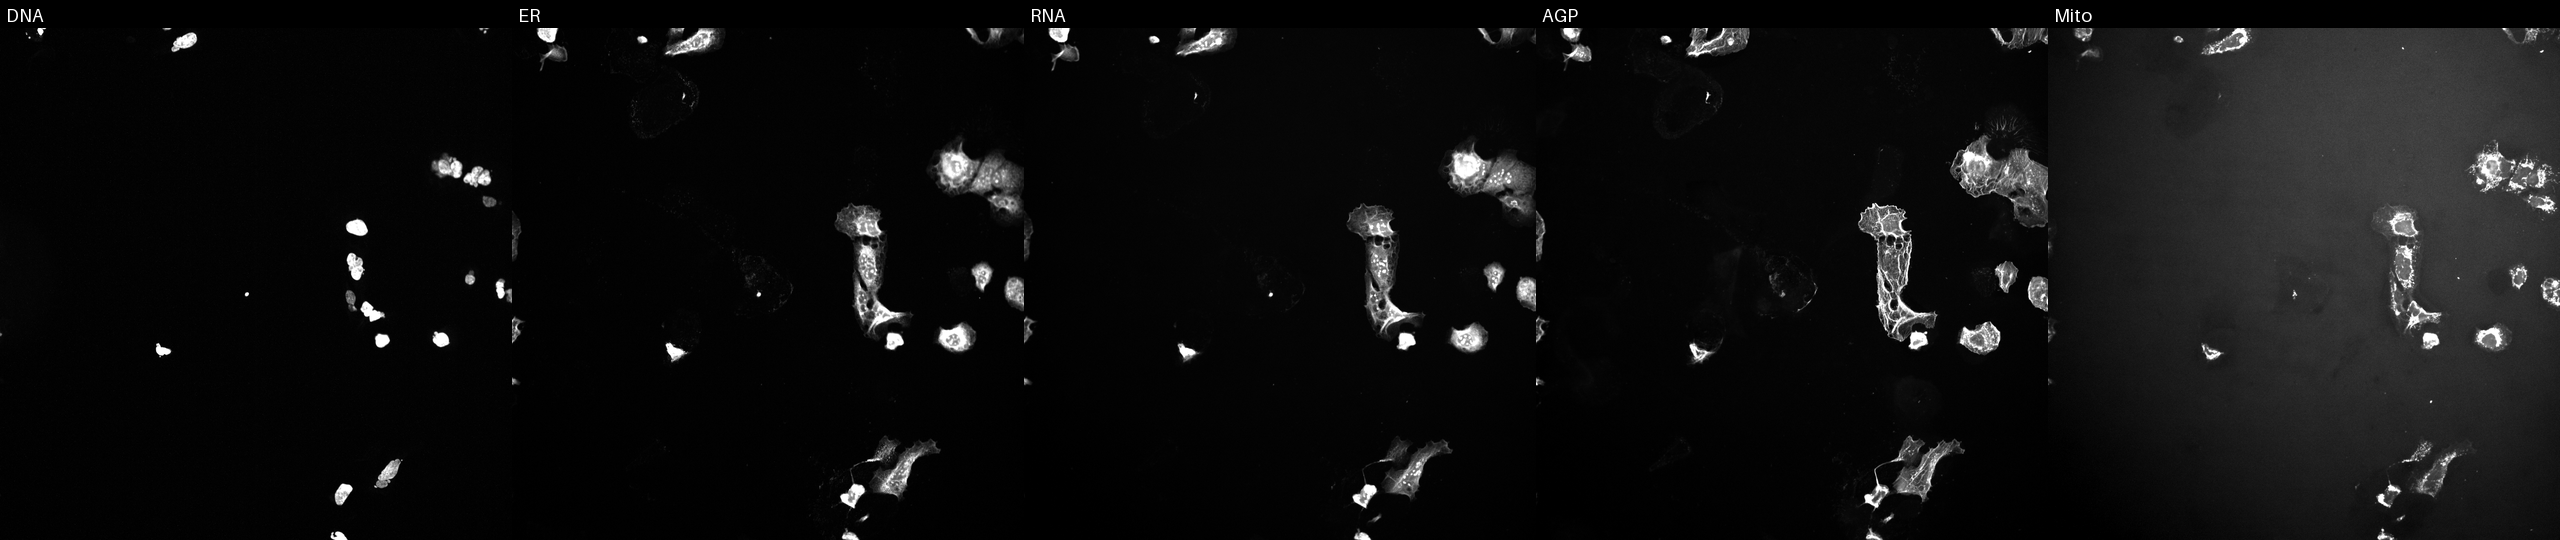
U2OS cells, Cell Painting assay, perturbed with a small-molecule compound (InChIKey JOLJIIDDOBNFHW-UHFFFAOYSA-N). From left to right: DNA, ER, RNA, AGP, and Mito. Each panel is percentile-stretched 16-bit fluorescence. Source 10, plate Dest210726-160150, well H01.